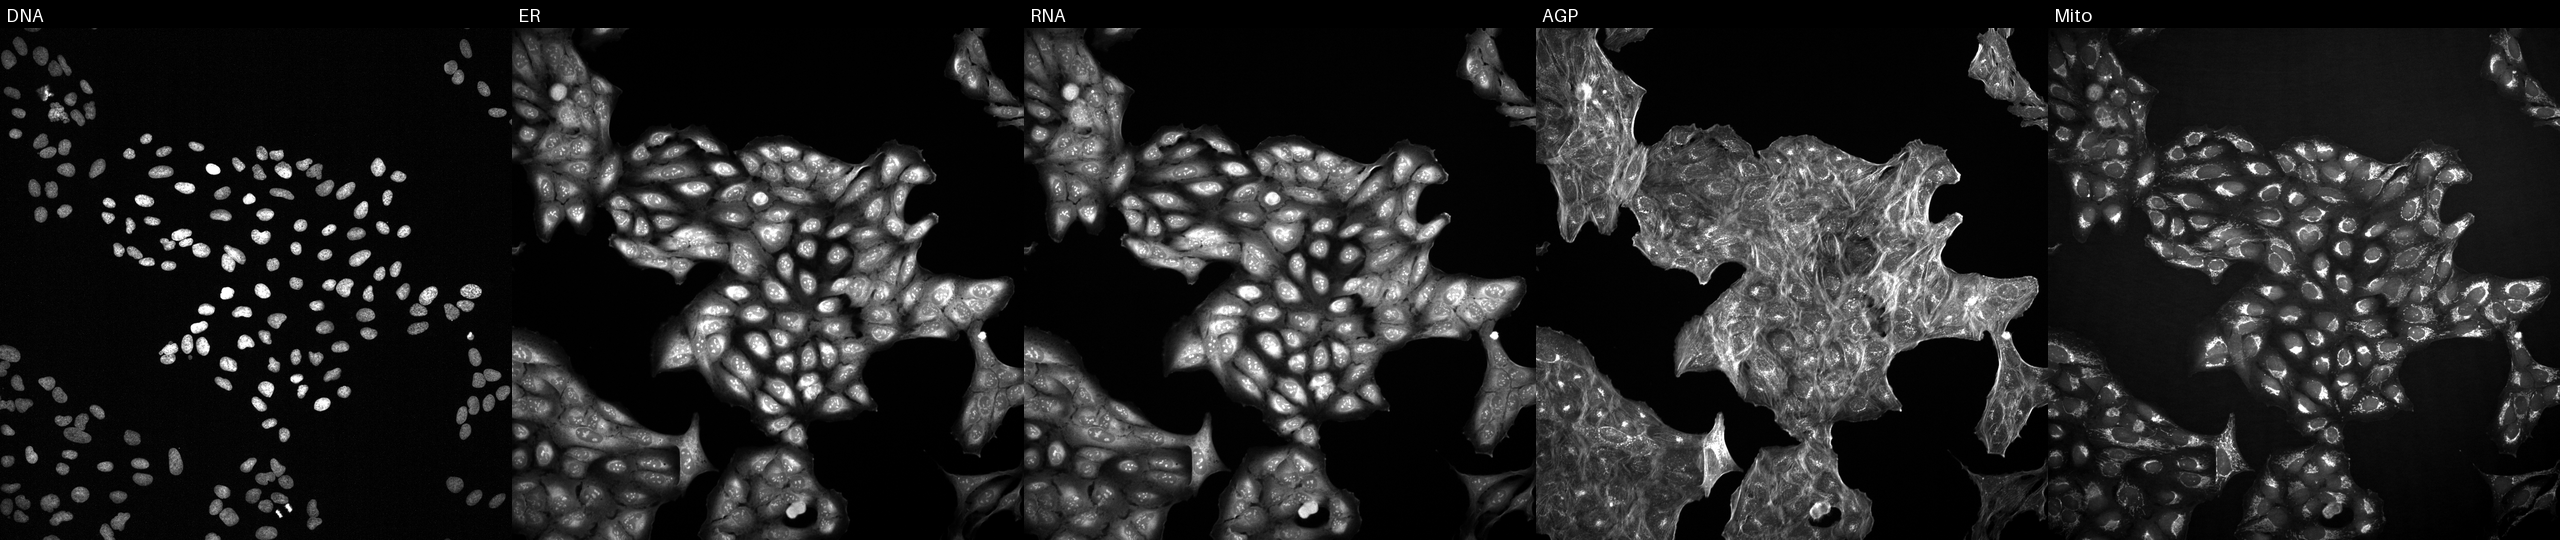
High-content fluorescence microscopy (Cell Painting). Cell line: U2OS. Perturbation: with an unidentified perturbation (not annotated in JUMP metadata). Channels (left→right): Hoechst 33342, concanavalin A, SYTO 14, phalloidin and WGA, MitoTracker.